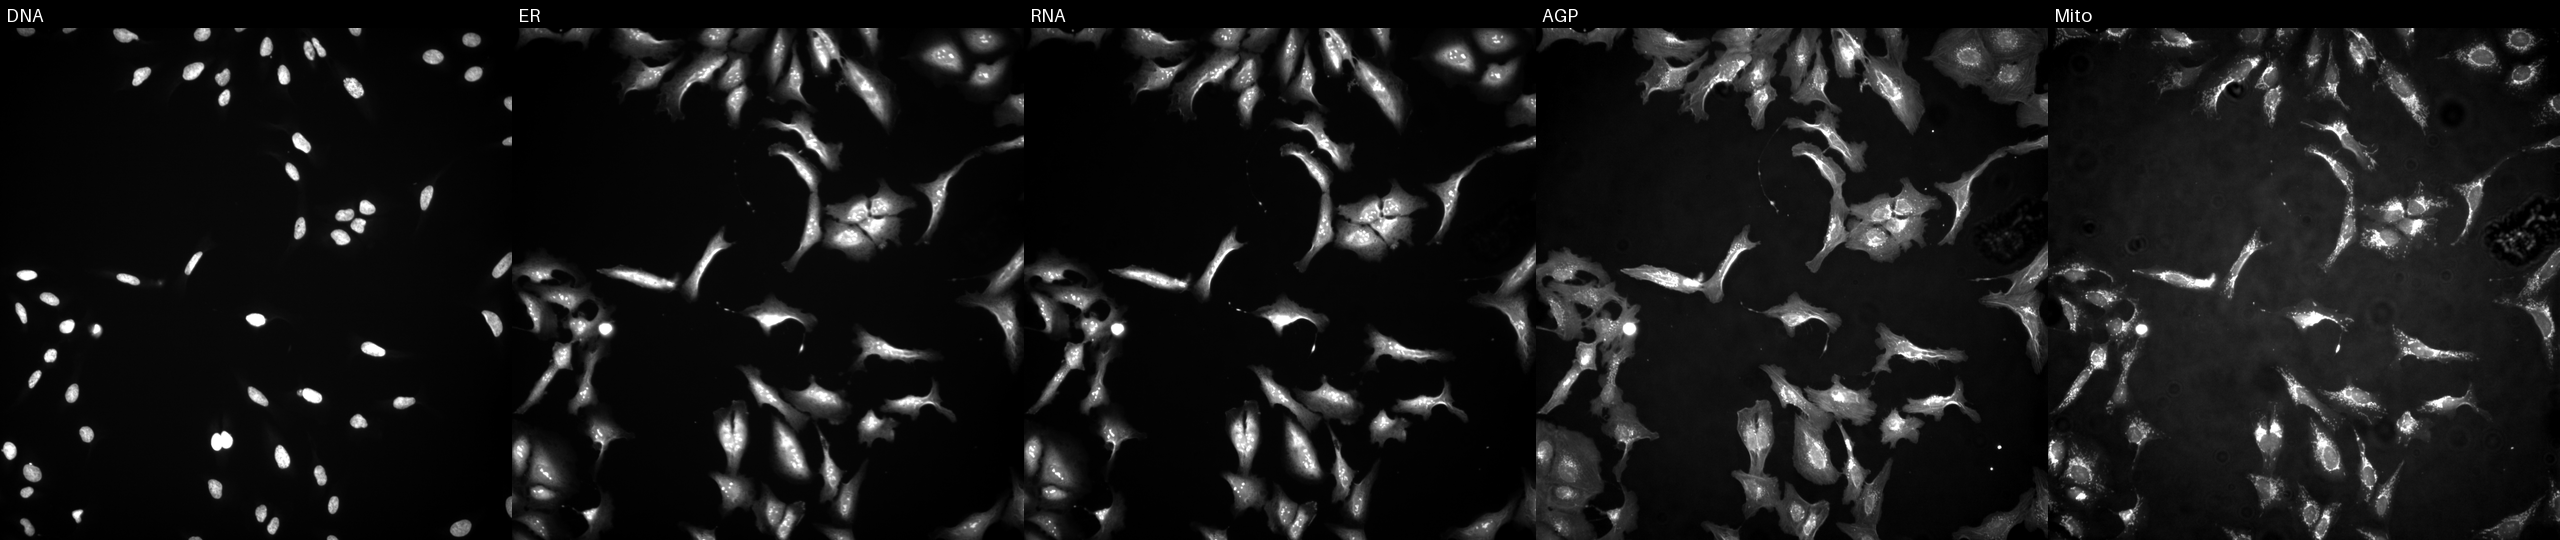
This image strip shows the five Cell Painting channels for a single field of U2OS cells transduced with an ORF construct for ZSWIM2 (JUMP id JCP2022_909019). Channels (left→right): DNA, ER, RNA, AGP, and Mito.